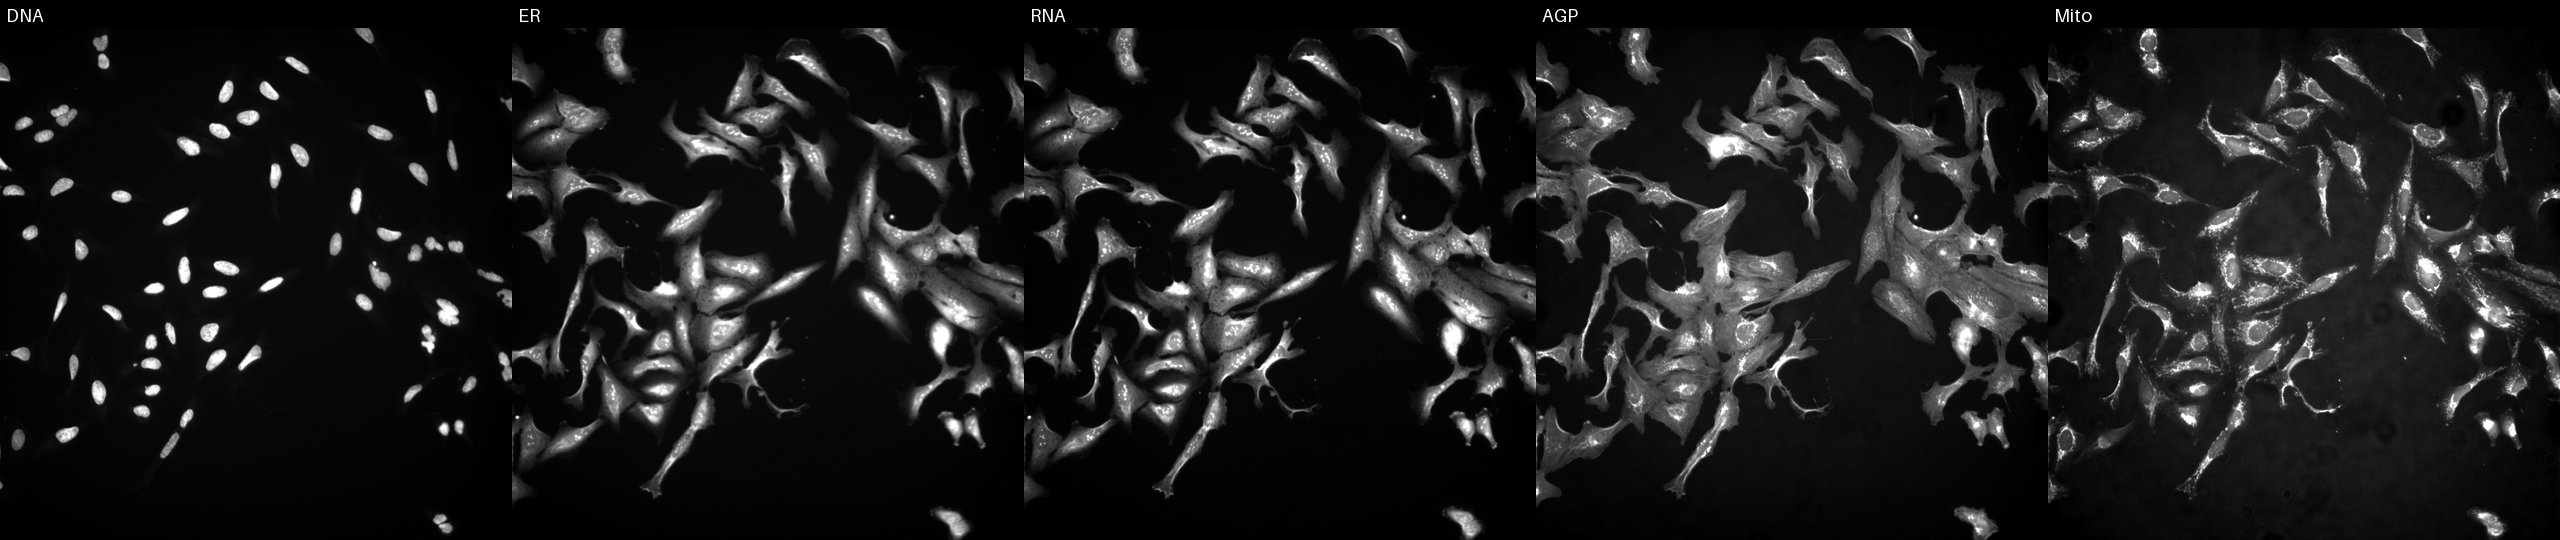
Channels (left→right): DNA, ER, RNA, AGP, and Mito. U2OS osteosarcoma cells transduced with an ORF construct for ZNF449. Cell Painting assay, JUMP-CP dataset.